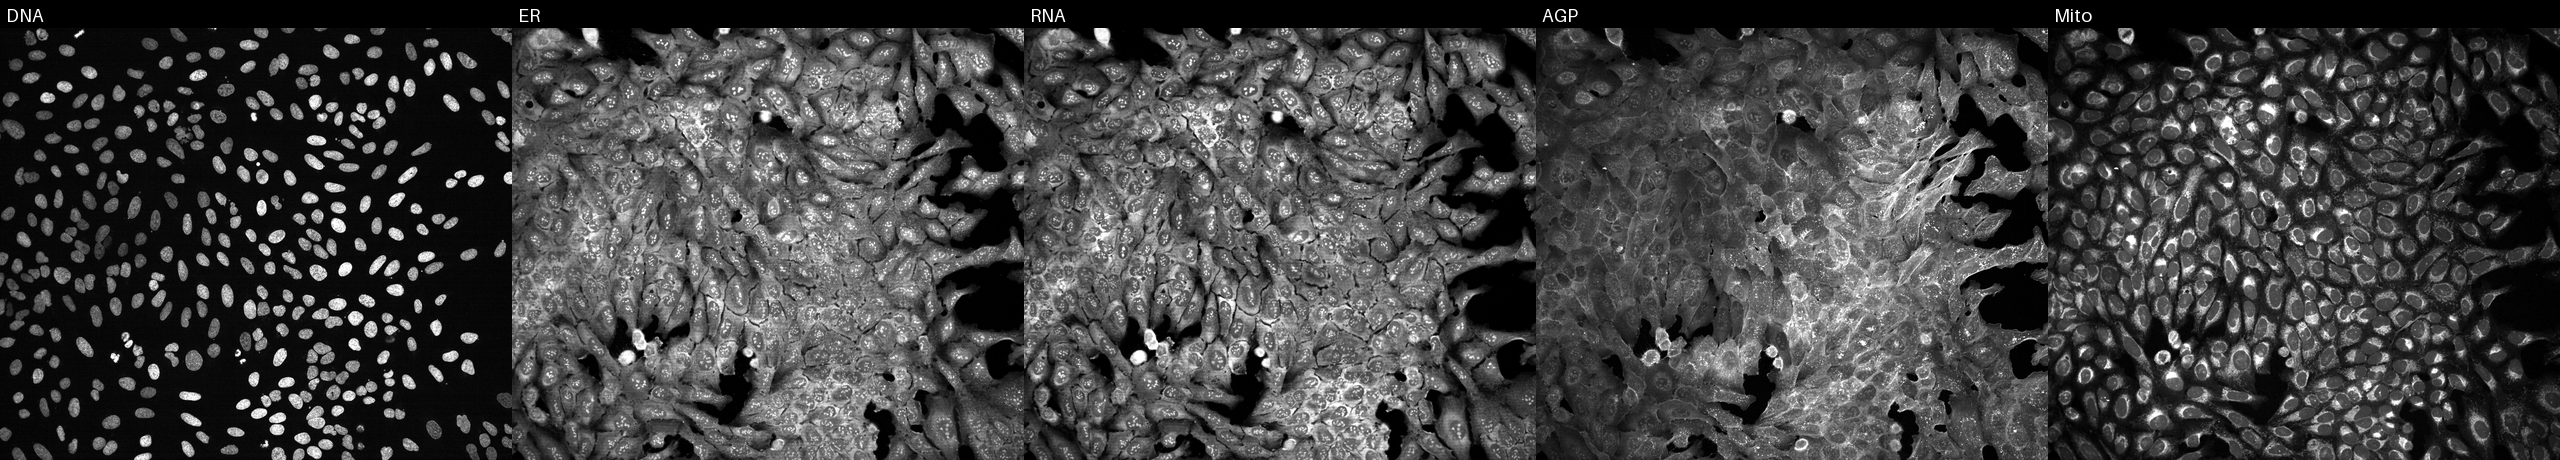
High-content fluorescence microscopy (Cell Painting). Cell line: U2OS. Perturbation: with HESX1 knocked out by CRISPR (JUMP id JCP2022_803087). From left to right: DNA, ER, RNA, AGP, and Mito.